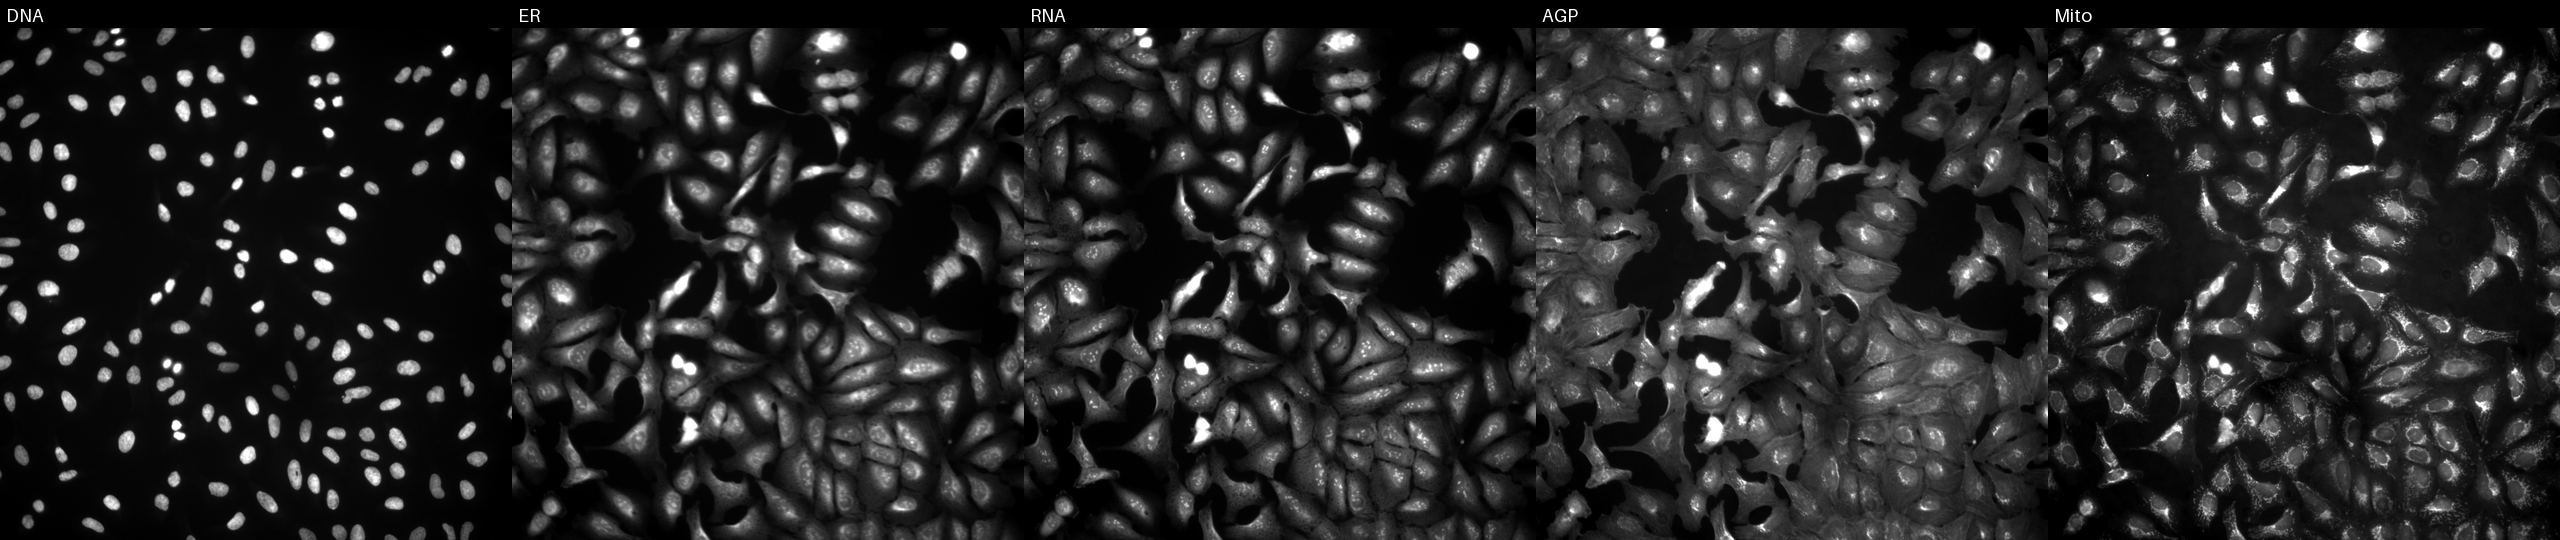
From left to right: DNA, ER, RNA, AGP, and Mito. U2OS osteosarcoma cells with SPN overexpressed (ORF) (JUMP id JCP2022_901478). Cell Painting assay, JUMP-CP dataset. Source 4, plate BR00124790, well B05.